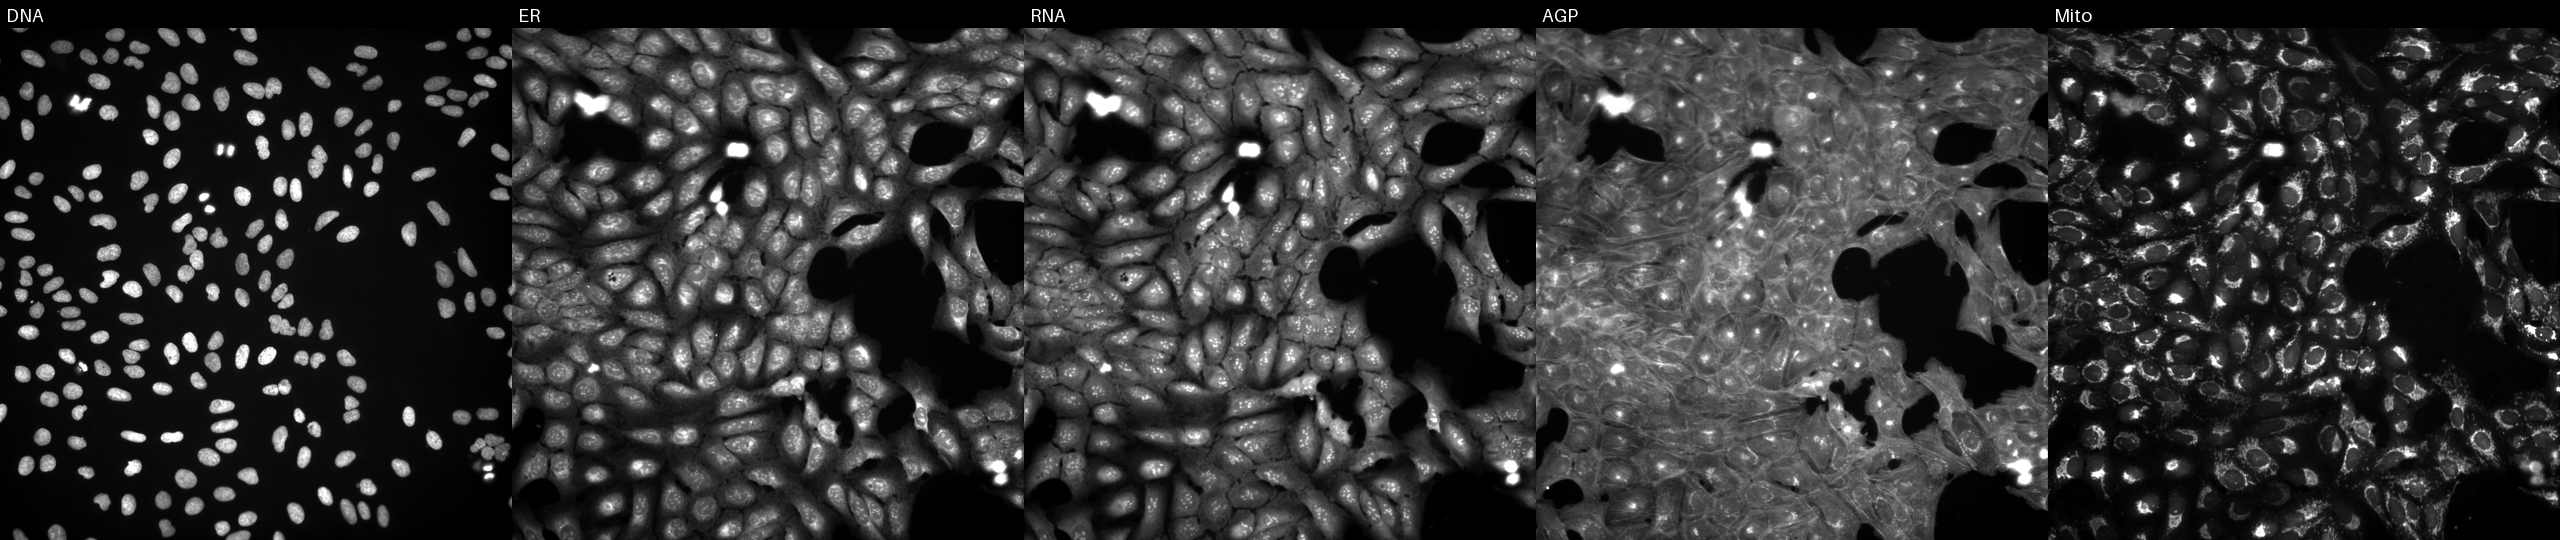
U2OS cells, Cell Painting assay, exposed to a small-molecule compound (InChIKey OJLOPKGSLYJEMD-UHFFFAOYSA-N). From left to right: Hoechst 33342, concanavalin A, SYTO 14, phalloidin and WGA, MitoTracker. Each panel is percentile-stretched 16-bit fluorescence.